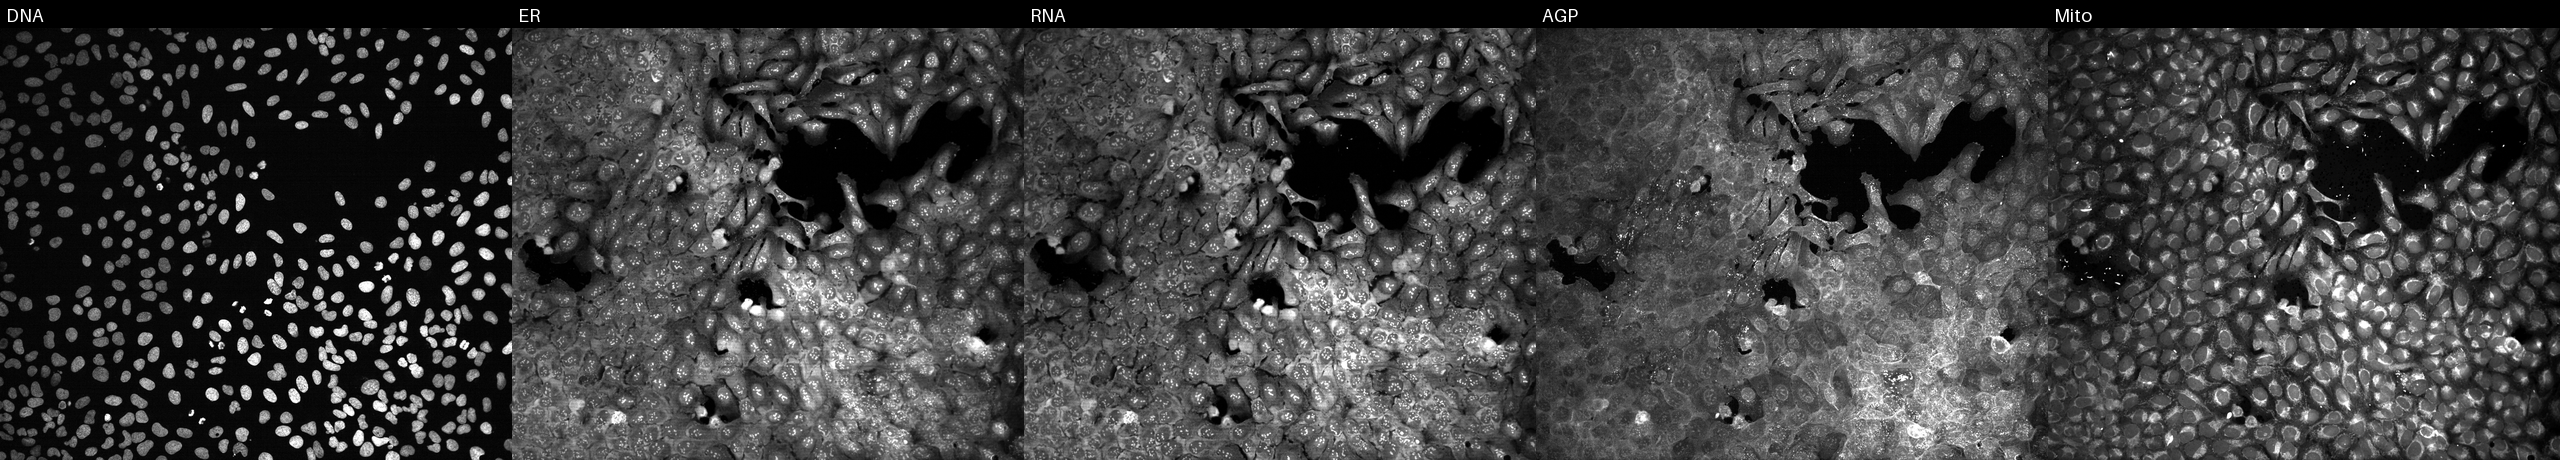
Five-channel Cell Painting image of U2OS cells exposed to the positive-control compound aloxistatin. The five panels, left to right, show DNA (nuclei); ER (endoplasmic reticulum); RNA (nucleoli and cytoplasmic RNA); AGP (actin cytoskeleton, Golgi, and plasma membrane); Mito (mitochondria).